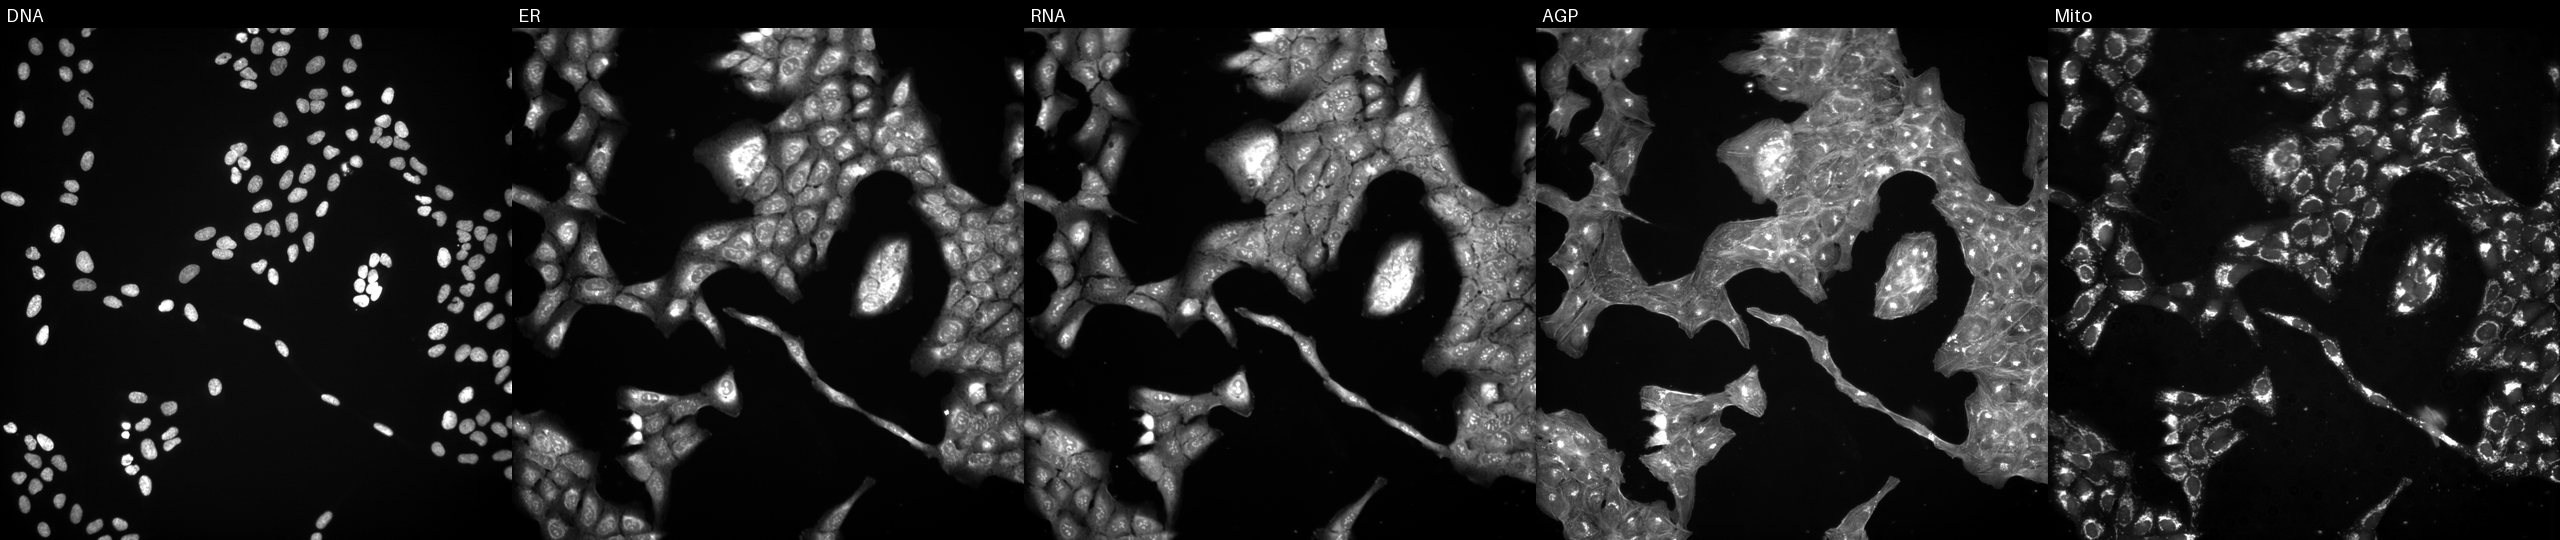
Five-channel Cell Painting image of U2OS cells exposed to a small-molecule compound (InChIKey XQLYJPZIAYGMSO-UHFFFAOYSA-N) [SMILES: COc1ccc(C(=O)Nc2ccccc2Cc2ccccc2)c(OC)c1] (JUMP id JCP2022_105355). From left to right: DNA, ER, RNA, AGP, and Mito.